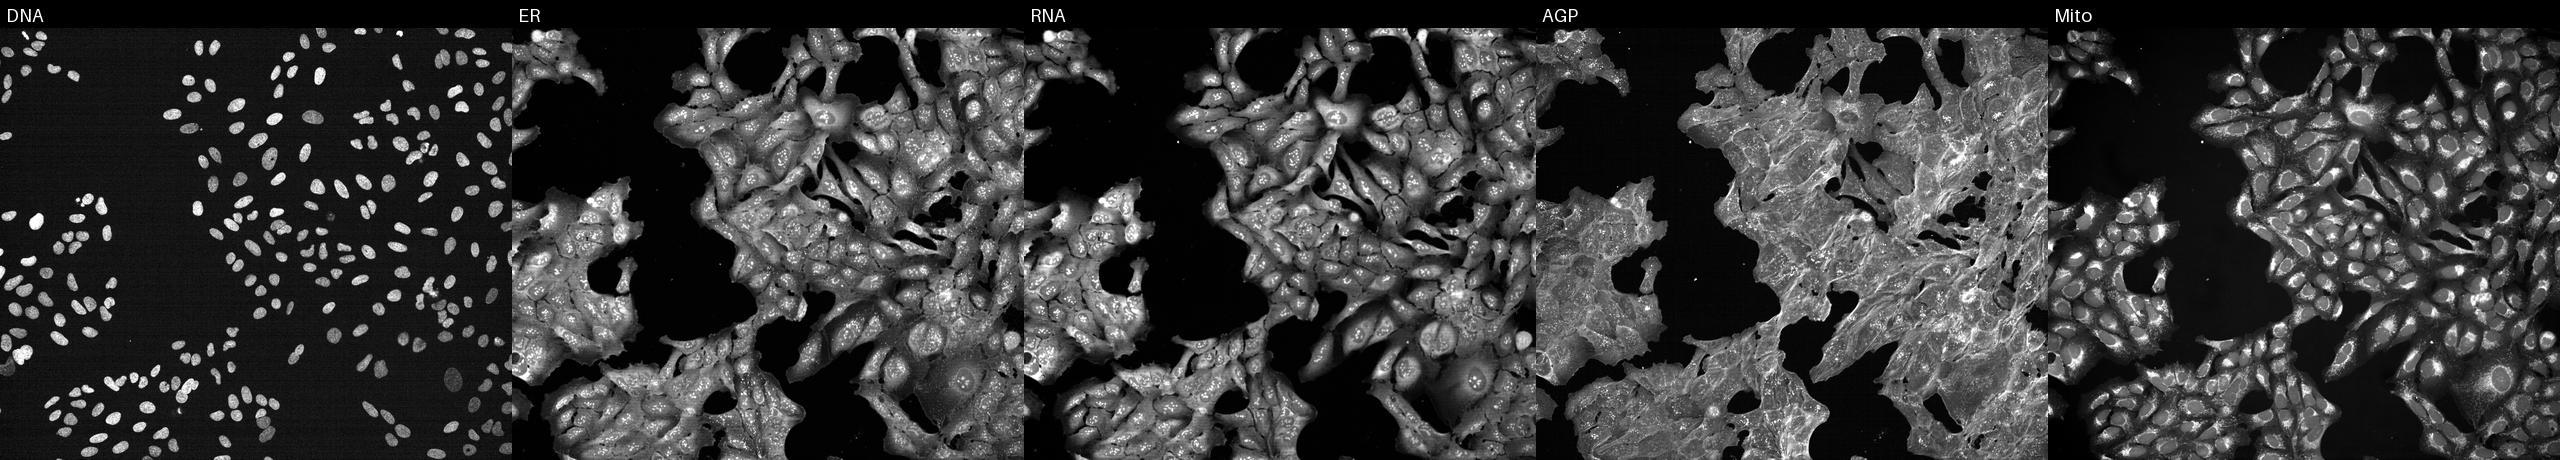
This image strip shows the five Cell Painting channels for a single field of U2OS cells exposed to a small-molecule compound (InChIKey GYYRMJMXXLJZAB-UHFFFAOYSA-N). Channels (left→right): Hoechst 33342, concanavalin A, SYTO 14, phalloidin and WGA, MitoTracker.